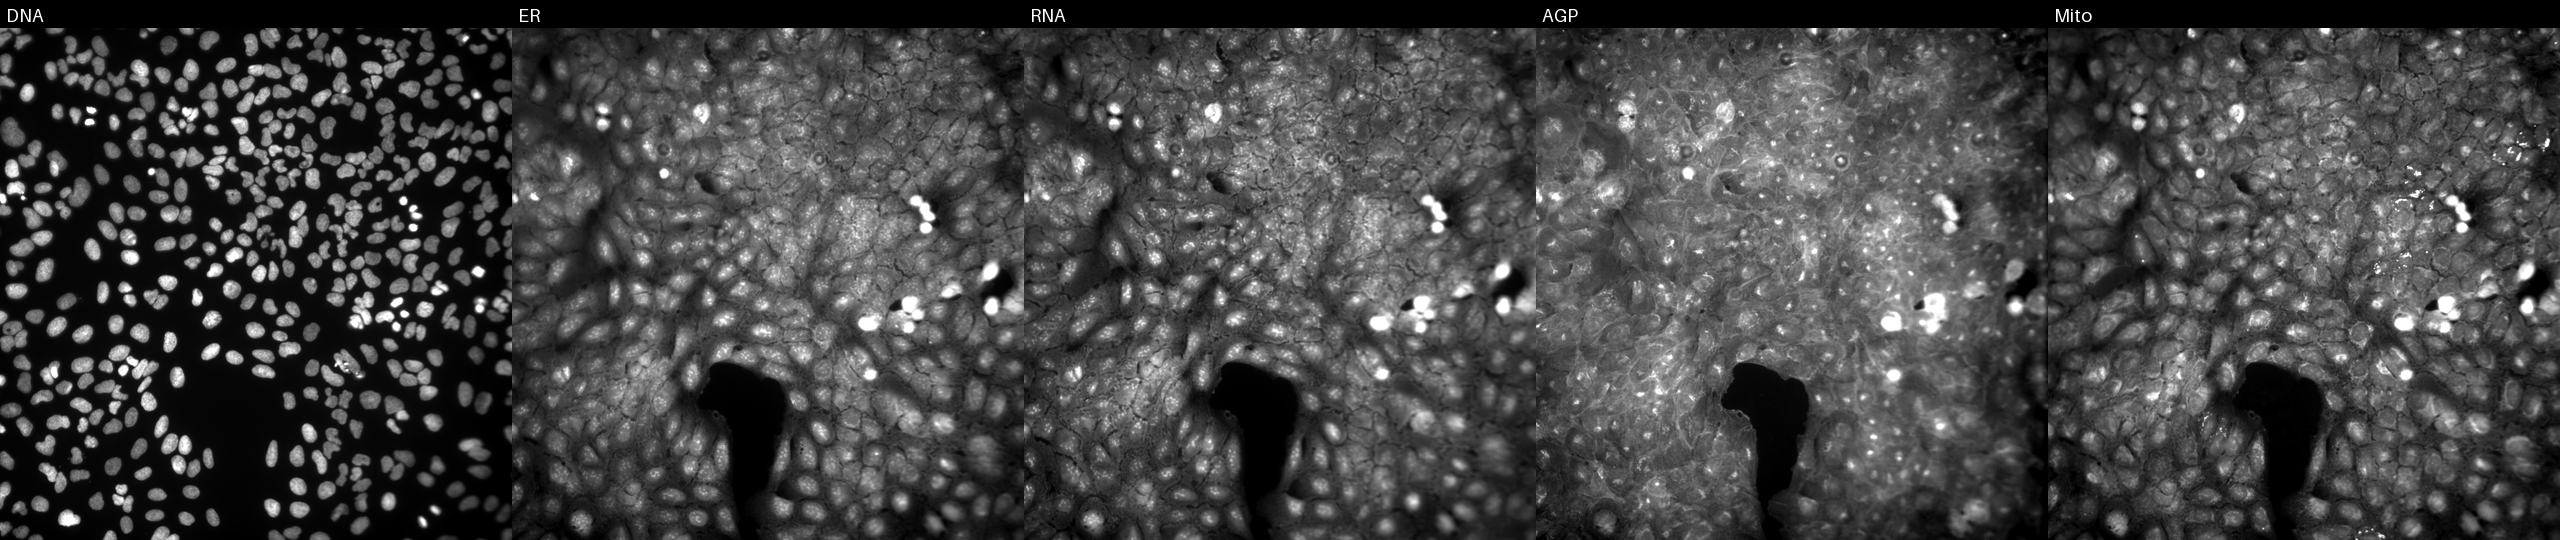
This image strip shows the five Cell Painting channels for a single field of U2OS cells exposed to DMSO alone as a negative control. From left to right: Hoechst 33342, concanavalin A, SYTO 14, phalloidin and WGA, MitoTracker.